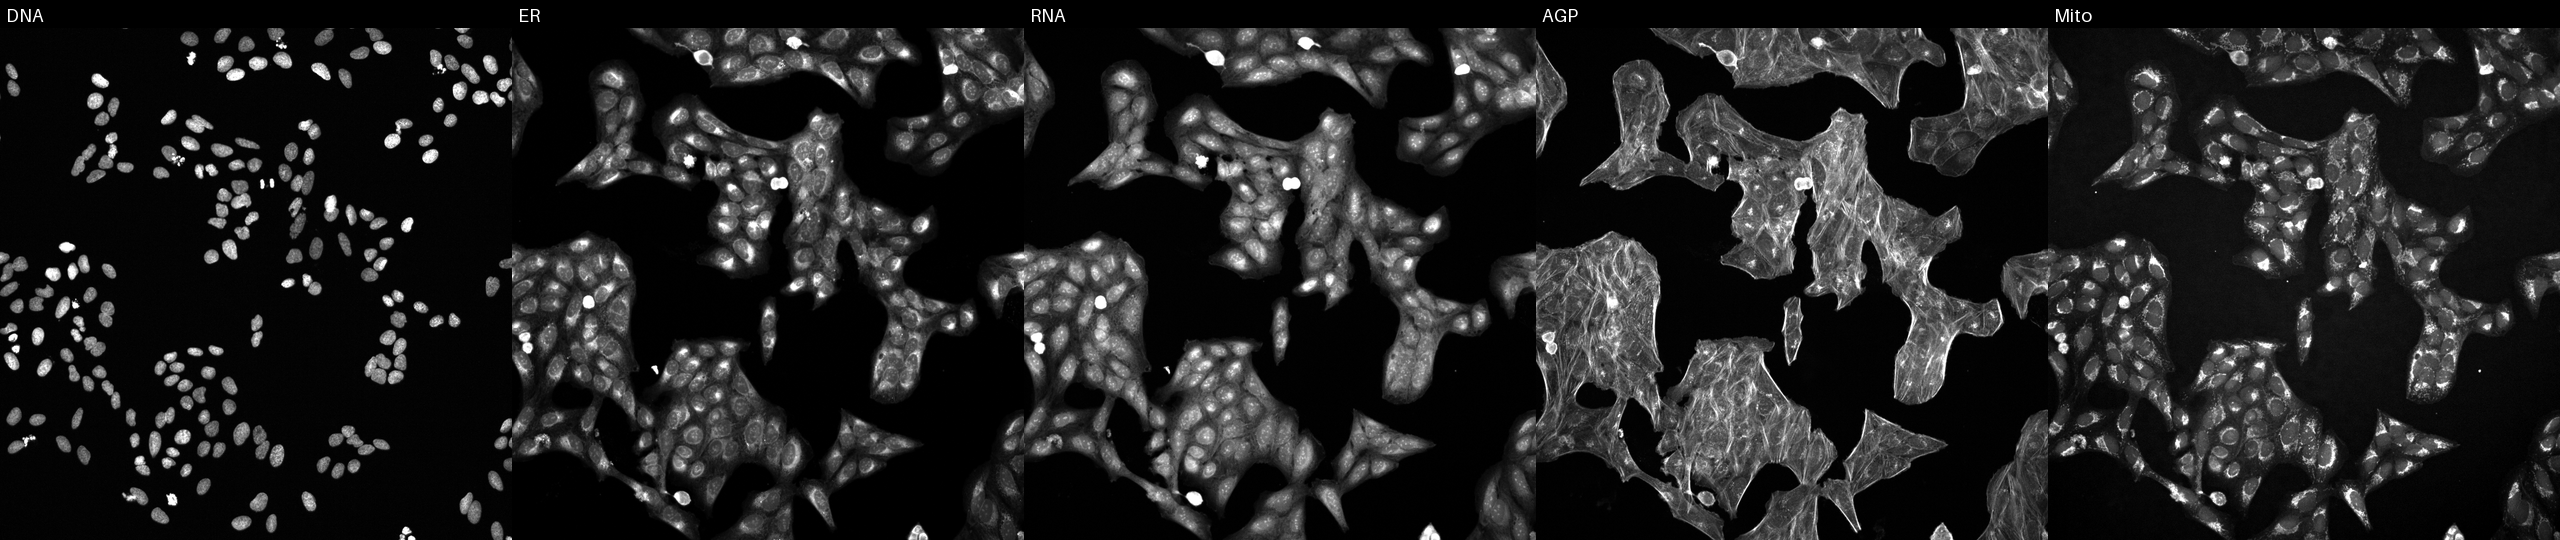
JUMP Cell Painting — COMPOUND plate. U2OS cells treated with a small-molecule compound (InChIKey UGTFEJKOYWJBKS-UHFFFAOYSA-N). Channels (left→right): DNA, ER, RNA, AGP, and Mito.